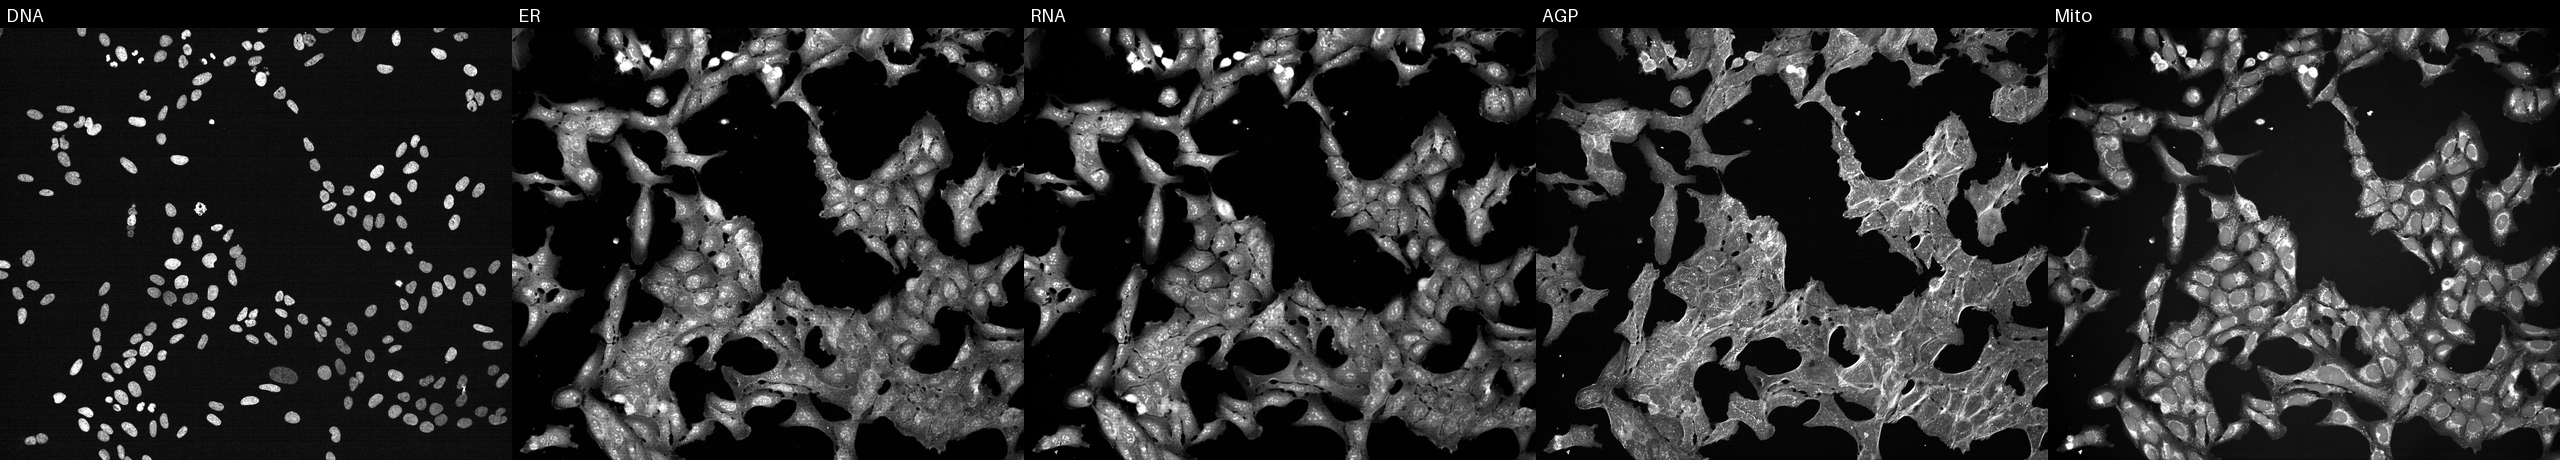
Five-channel Cell Painting image of U2OS cells treated with a small-molecule compound (InChIKey XFILPEOLDIKJHX-UHFFFAOYSA-N). Panels show, left to right, DNA (nuclei); ER (endoplasmic reticulum); RNA (nucleoli and cytoplasmic RNA); AGP (actin cytoskeleton, Golgi, and plasma membrane); Mito (mitochondria). Source 7, plate CP3-SC1-25, well G20.